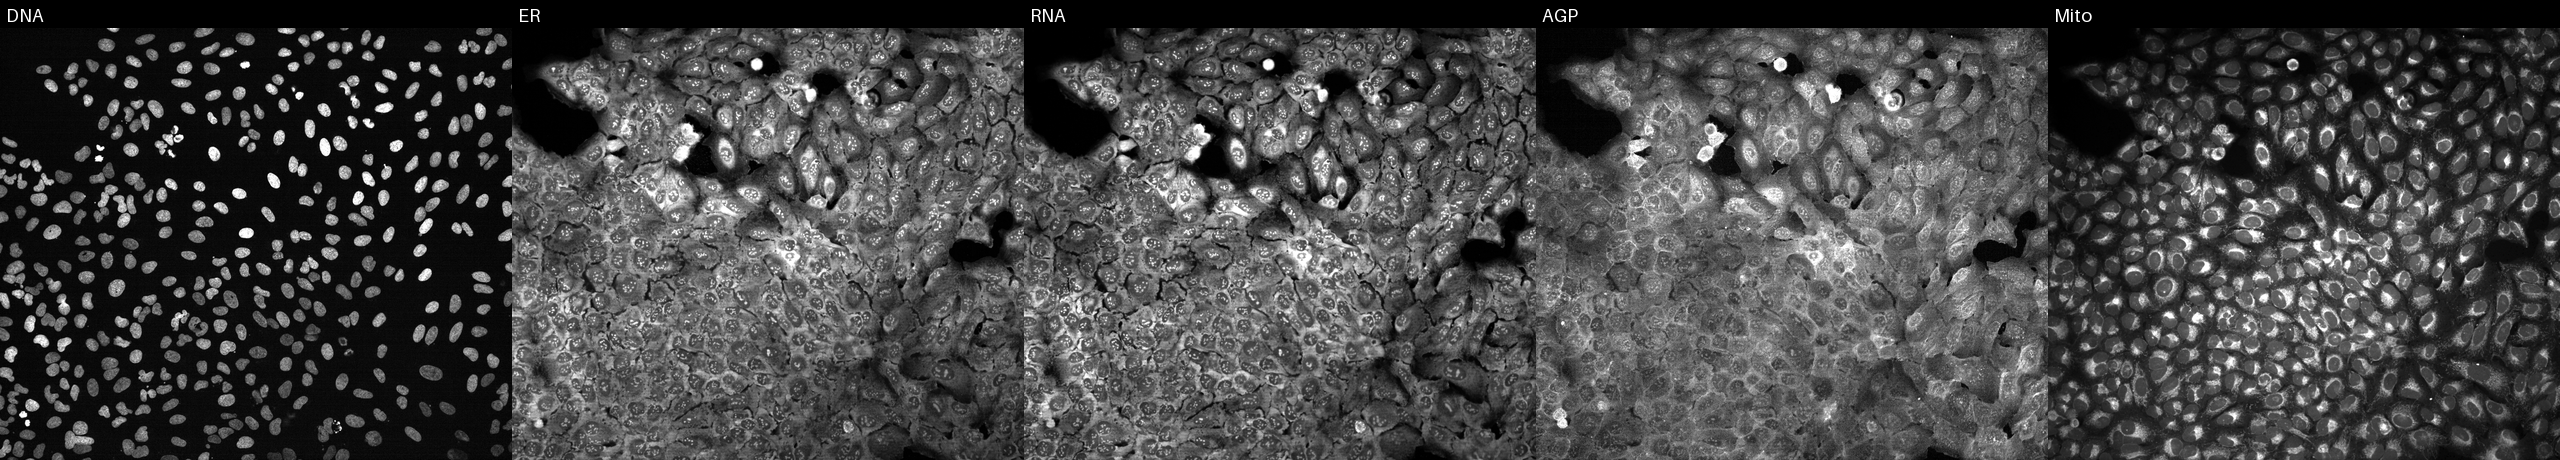
High-content fluorescence microscopy (Cell Painting). Cell line: U2OS. Perturbation: CRISPR-edited to disrupt SH3BGR (JUMP id JCP2022_806315). From left to right: DNA (nuclei); ER (endoplasmic reticulum); RNA (nucleoli and cytoplasmic RNA); AGP (actin cytoskeleton, Golgi, and plasma membrane); Mito (mitochondria). Source 13, plate CP-CC9-R2-02, well O16.